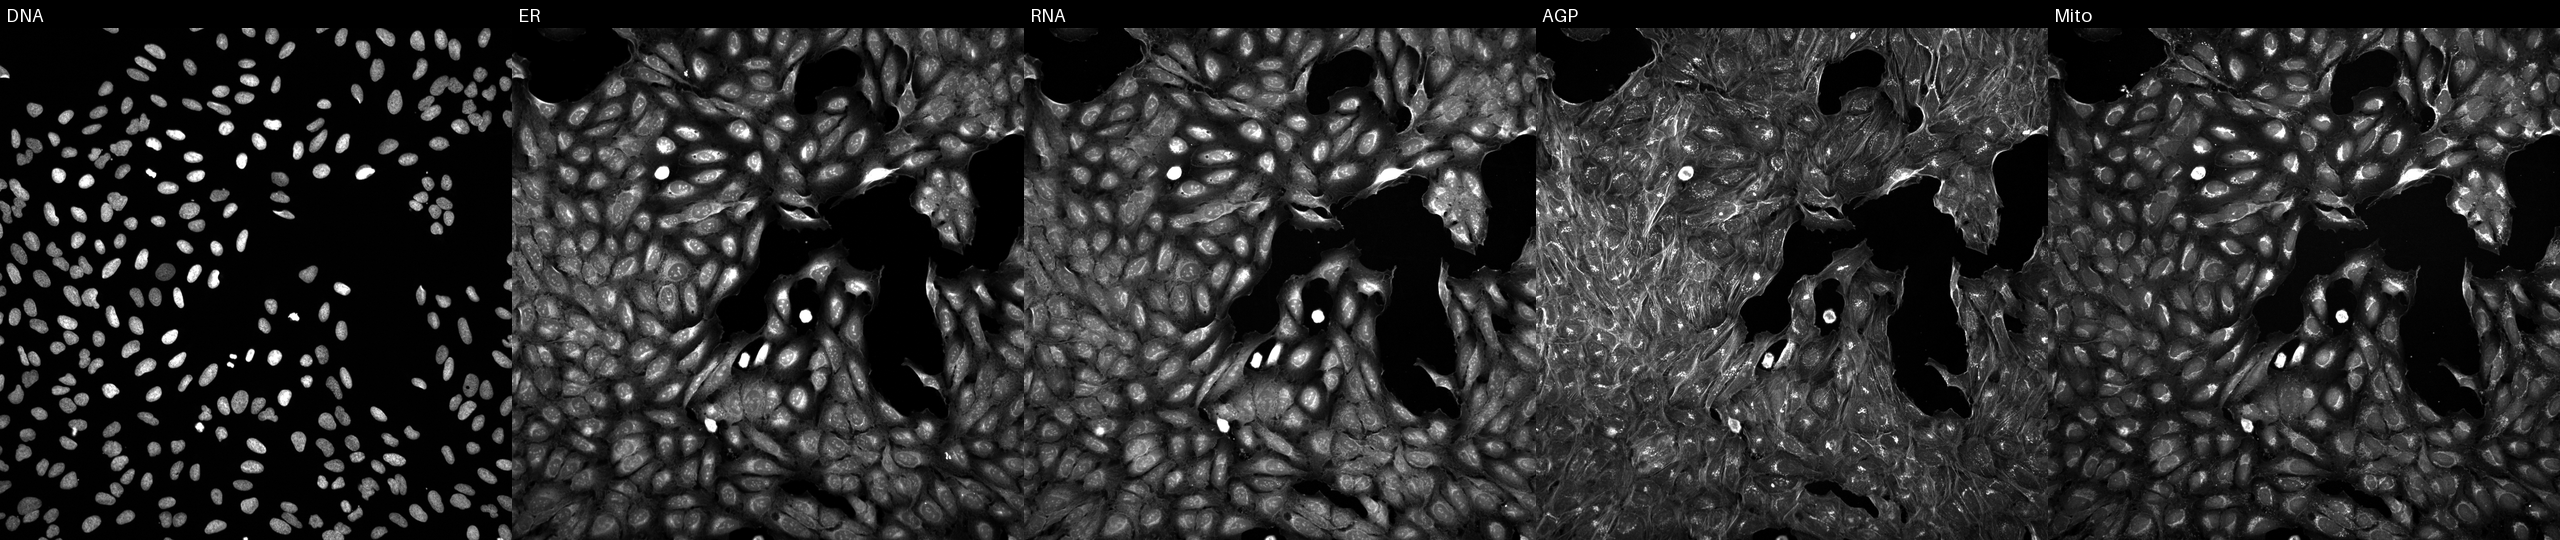
JUMP Cell Painting — COMPOUND plate. U2OS cells perturbed with a small-molecule compound (InChIKey ZVBVLQHISHKXLZ-UHFFFAOYSA-N) [SMILES: COCCN(CC(=O)N(C)C)c1ncnc2c1CCCCC2] (JUMP id JCP2022_115860). Channels (left→right): DNA, ER, RNA, AGP, and Mito. Source 5, plate APTJUM105, well A16.